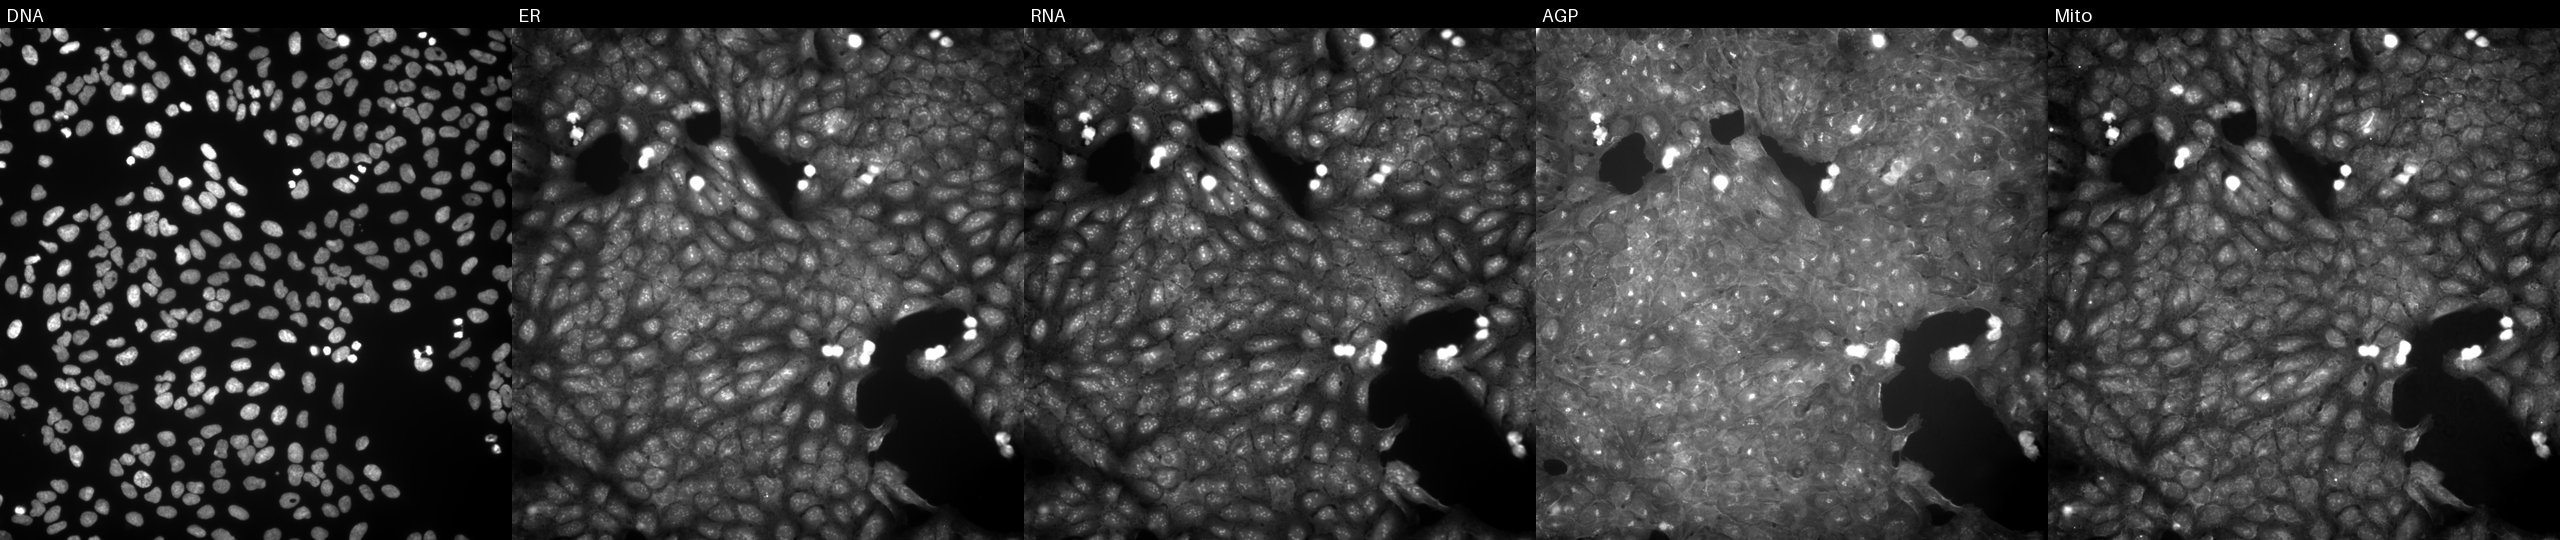
Five-channel Cell Painting image of U2OS cells perturbed with a small-molecule compound (InChIKey NJMPSUYFWNQGKT-UHFFFAOYSA-N) (JUMP id JCP2022_059400). From left to right: DNA, ER, RNA, AGP, and Mito.